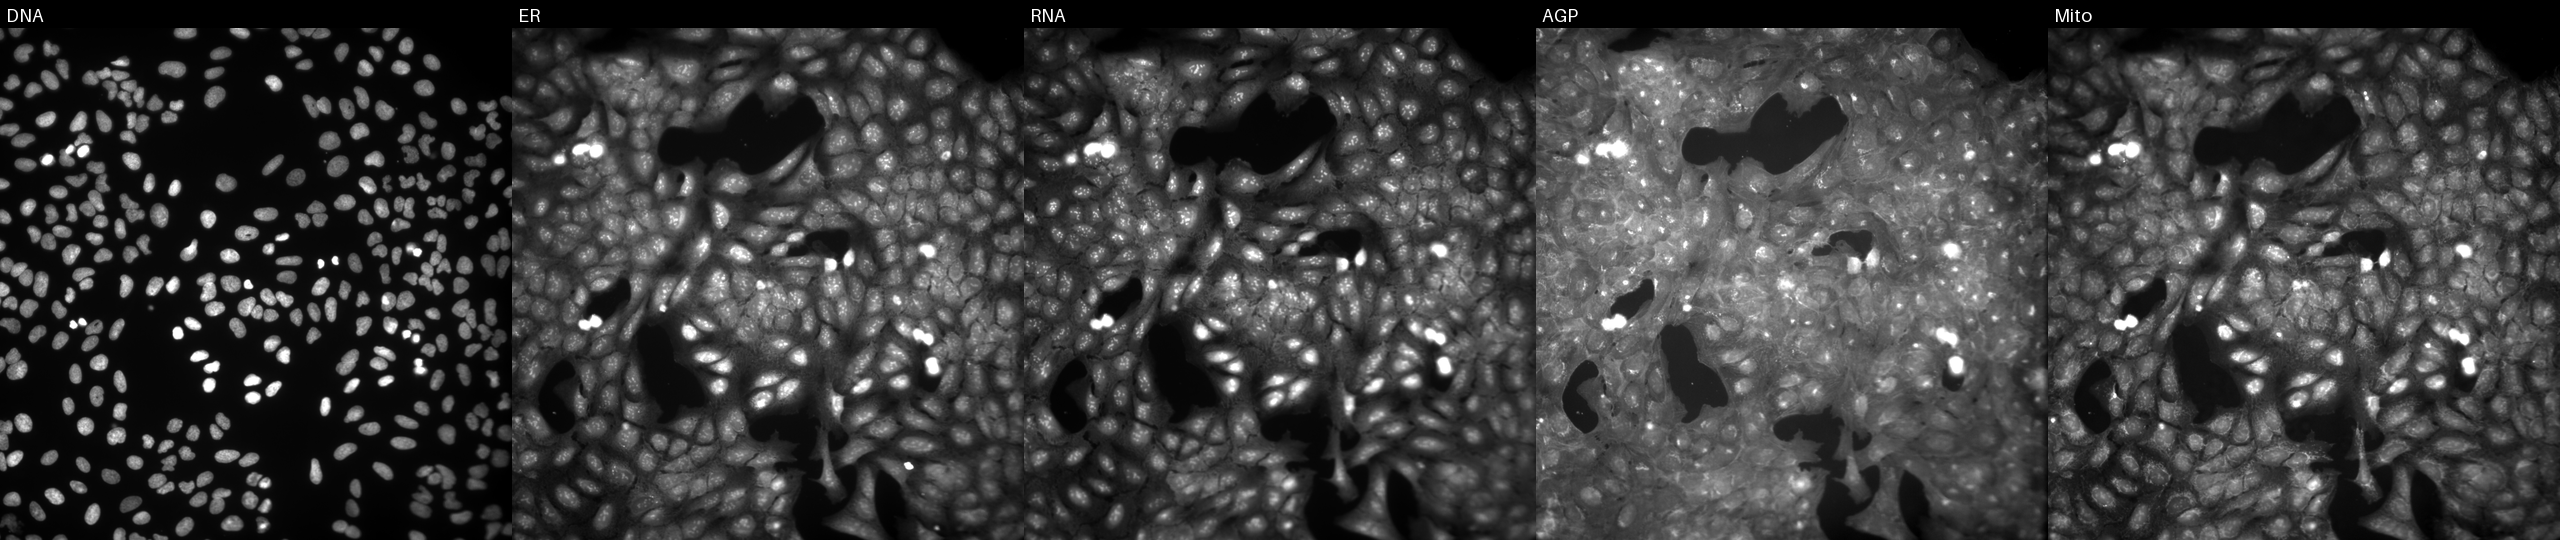
Channels (left→right): DNA, ER, RNA, AGP, and Mito. U2OS osteosarcoma cells perturbed with a small-molecule compound (InChIKey MIONKLYTTFVJFE-UHFFFAOYSA-N). Cell Painting assay, JUMP-CP dataset.